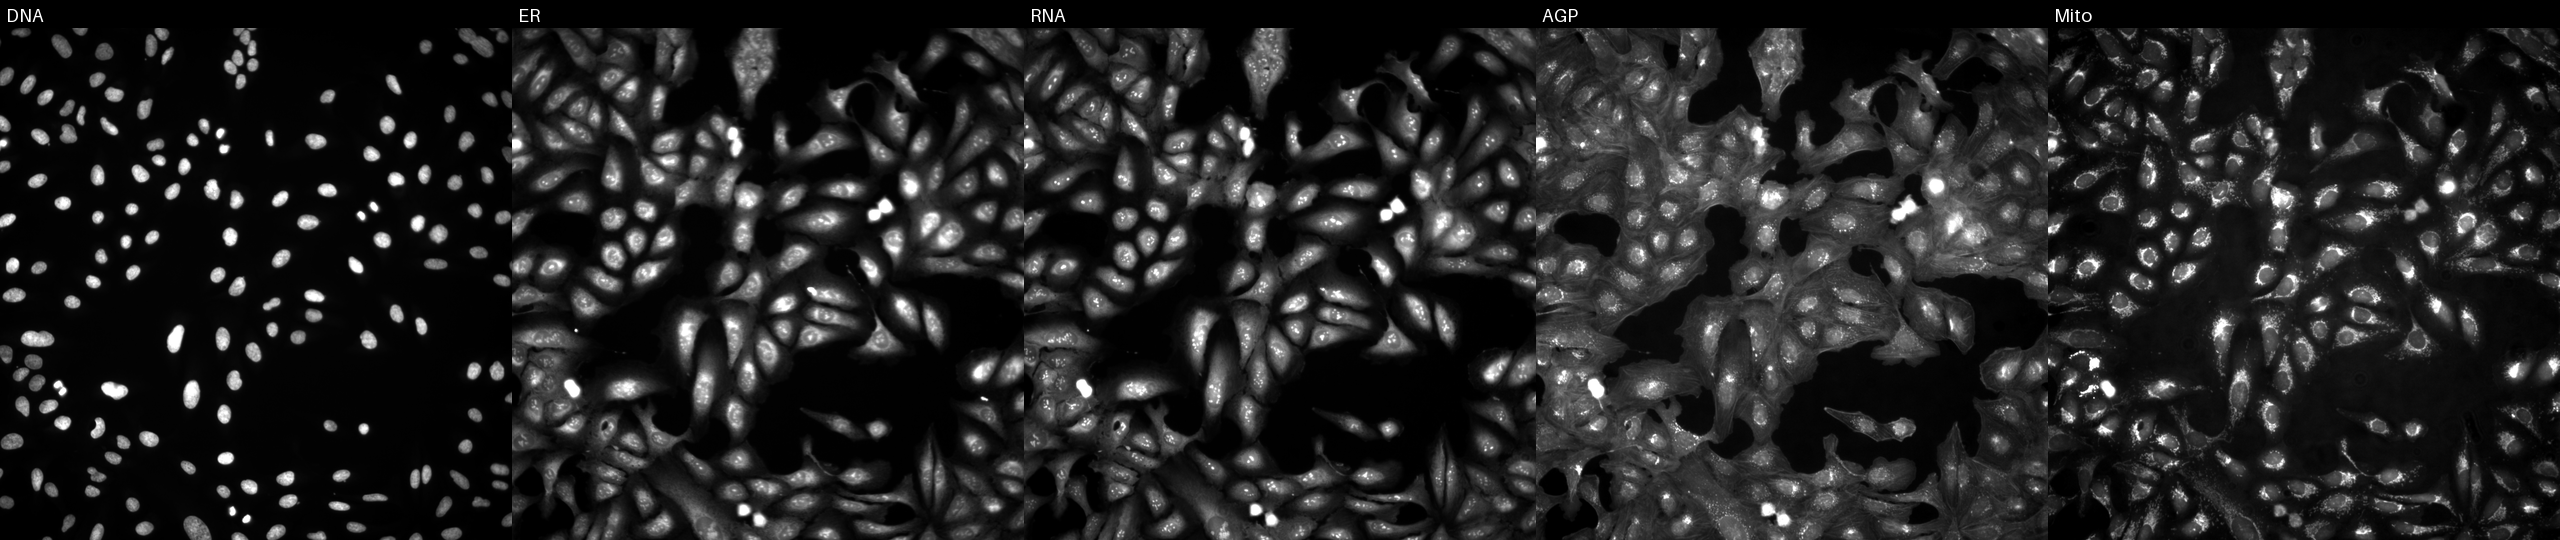
U2OS cells, Cell Painting assay, in an empty control well (no perturbation). Channels (left→right): DNA, ER, RNA, AGP, and Mito. Each panel is percentile-stretched 16-bit fluorescence.